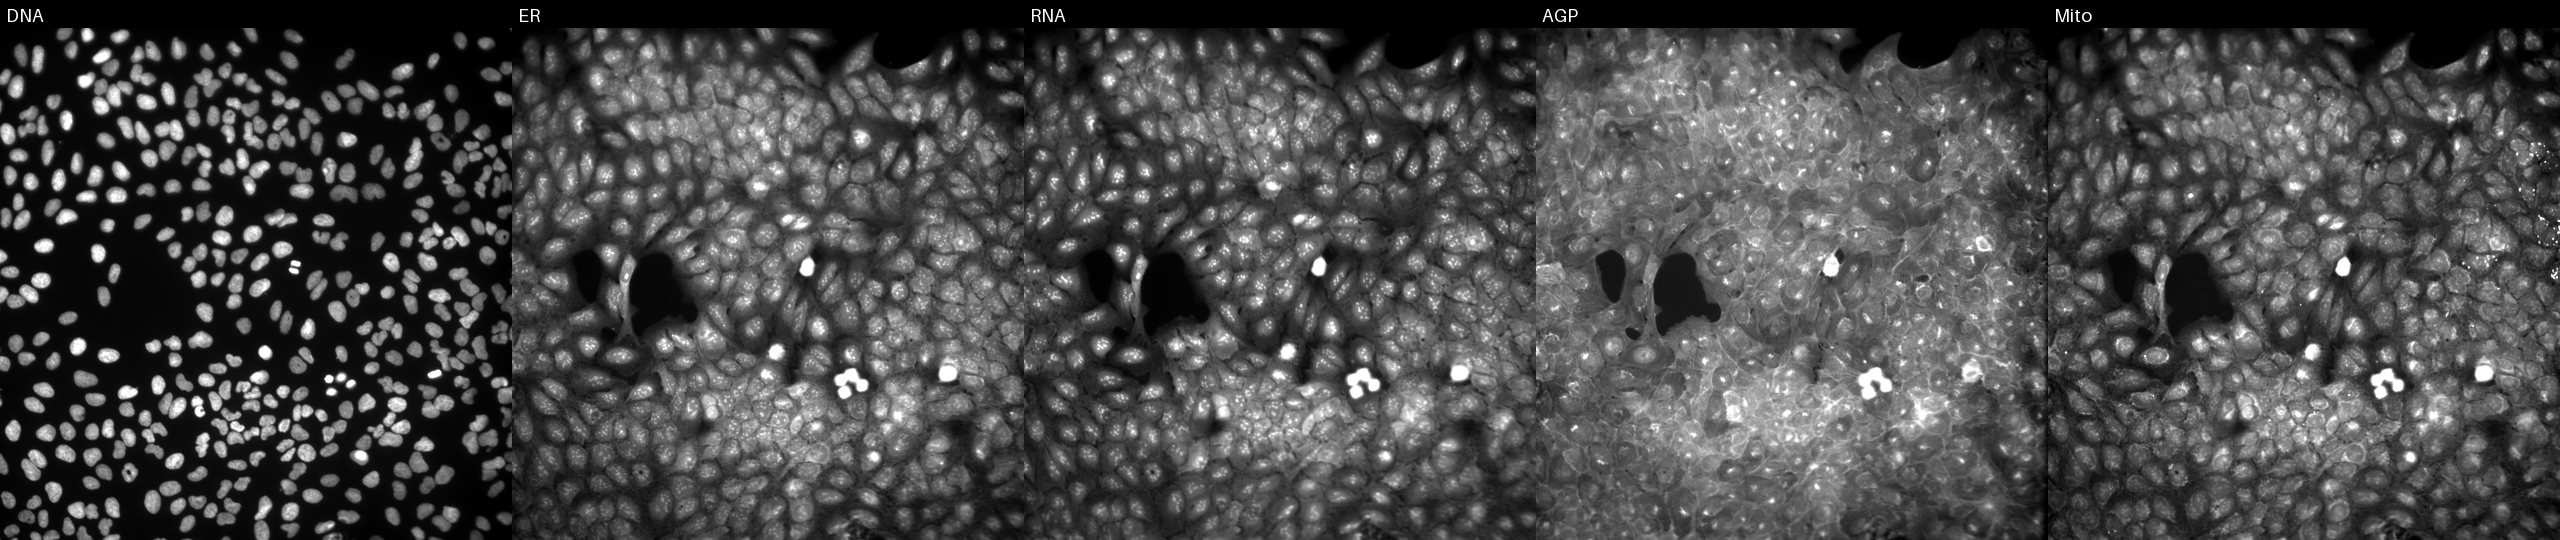
Five-channel Cell Painting image of U2OS cells treated with a small-molecule compound (InChIKey WALWYXVYMMYAFY-UHFFFAOYSA-N) [SMILES: CCOc1ccc(N(CC(=O)Nc2ccccc2)S(C)(=O)=O)cc1] (JUMP id JCP2022_097511). The five panels, left to right, show DNA, ER, RNA, AGP, and Mito.